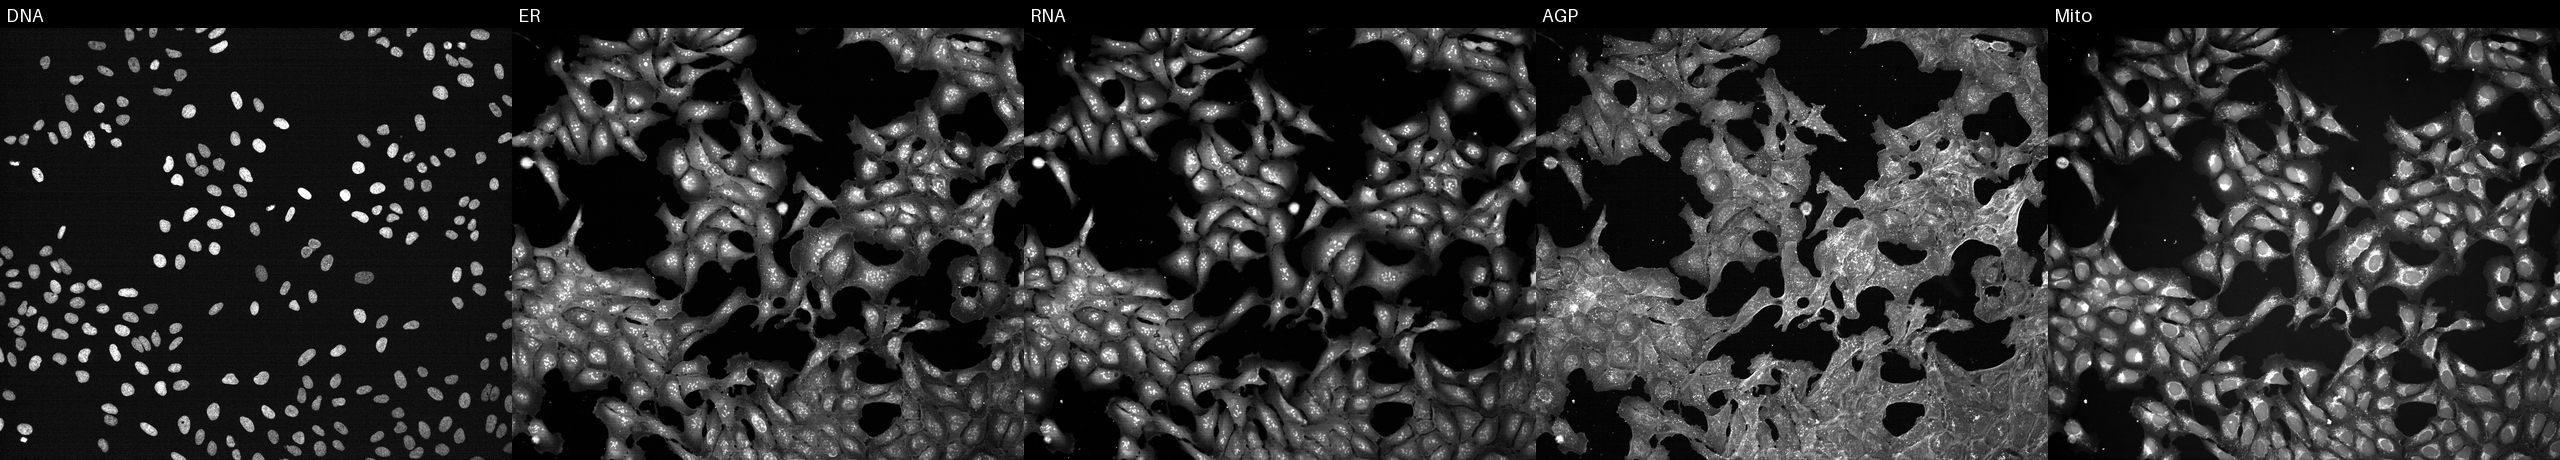
Five-channel Cell Painting image of U2OS cells perturbed with a small-molecule compound (InChIKey PYNXFZCZUAOOQC-UHFFFAOYSA-N) (JUMP id JCP2022_071811). The five panels, left to right, show DNA, ER, RNA, AGP, and Mito.